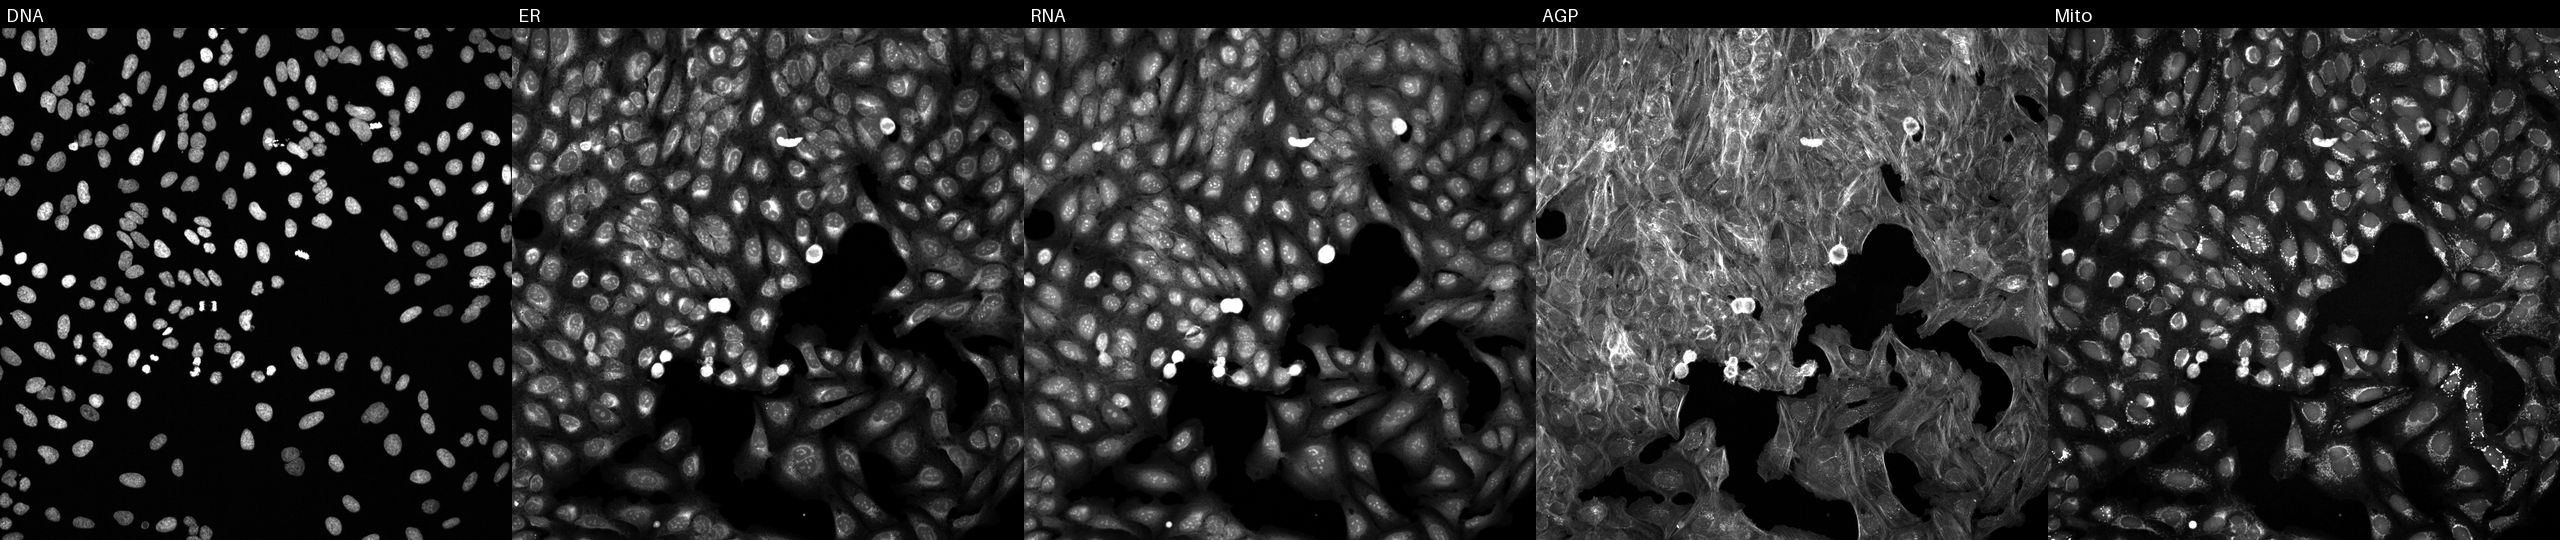
High-content fluorescence microscopy (Cell Painting). Cell line: U2OS. Perturbation: perturbed with a small-molecule compound. Panels show, left to right, DNA (nuclei); ER (endoplasmic reticulum); RNA (nucleoli and cytoplasmic RNA); AGP (actin cytoskeleton, Golgi, and plasma membrane); Mito (mitochondria).